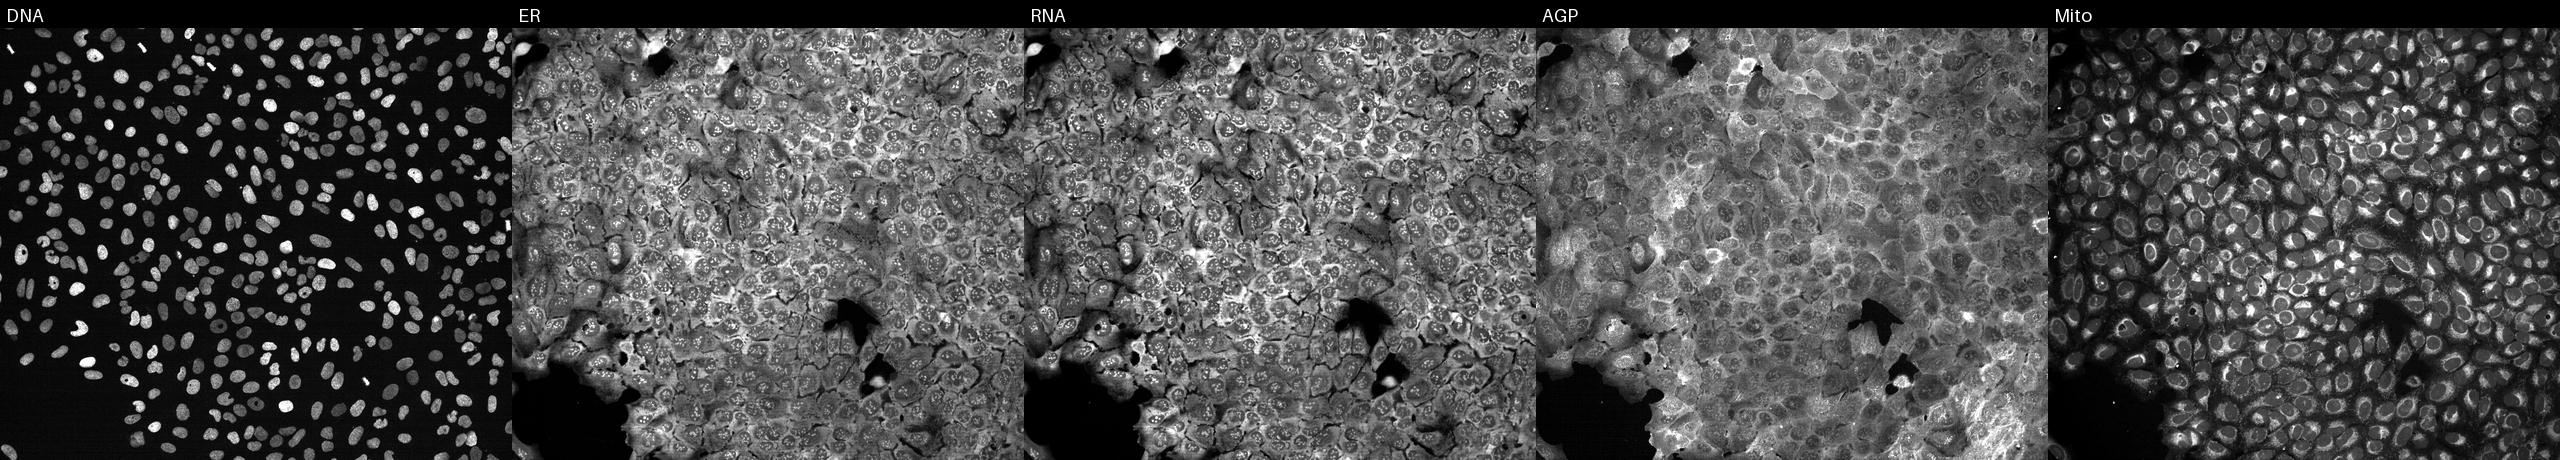
The five panels, left to right, show DNA, ER, RNA, AGP, and Mito. U2OS osteosarcoma cells with CBX8 knocked out by CRISPR (JUMP id JCP2022_801097). Cell Painting assay, JUMP-CP dataset.